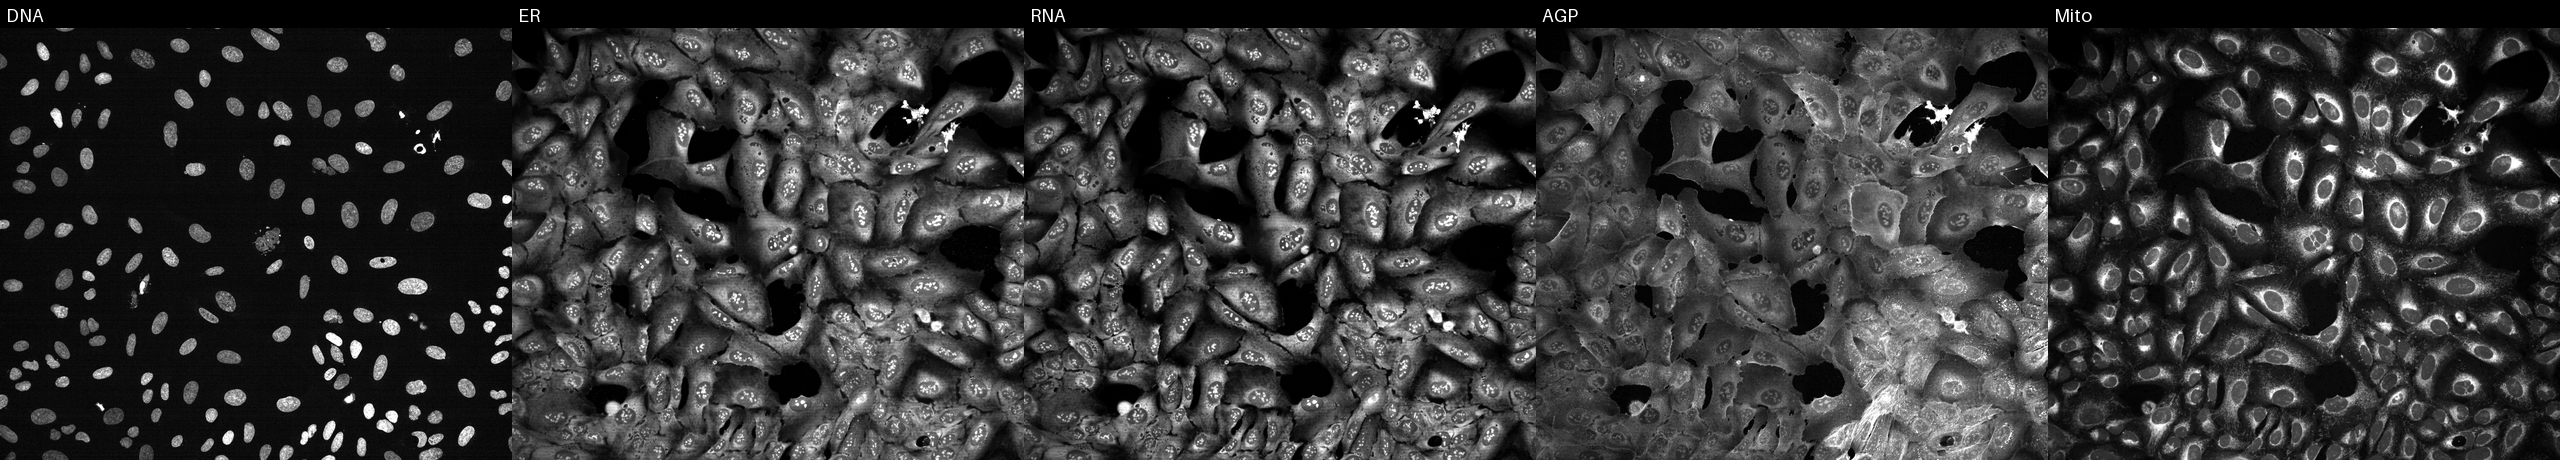
JUMP Cell Painting — CRISPR plate. U2OS cells CRISPR-edited to disrupt RPA1 (JUMP id JCP2022_806097). From left to right: Hoechst 33342, concanavalin A, SYTO 14, phalloidin and WGA, MitoTracker.